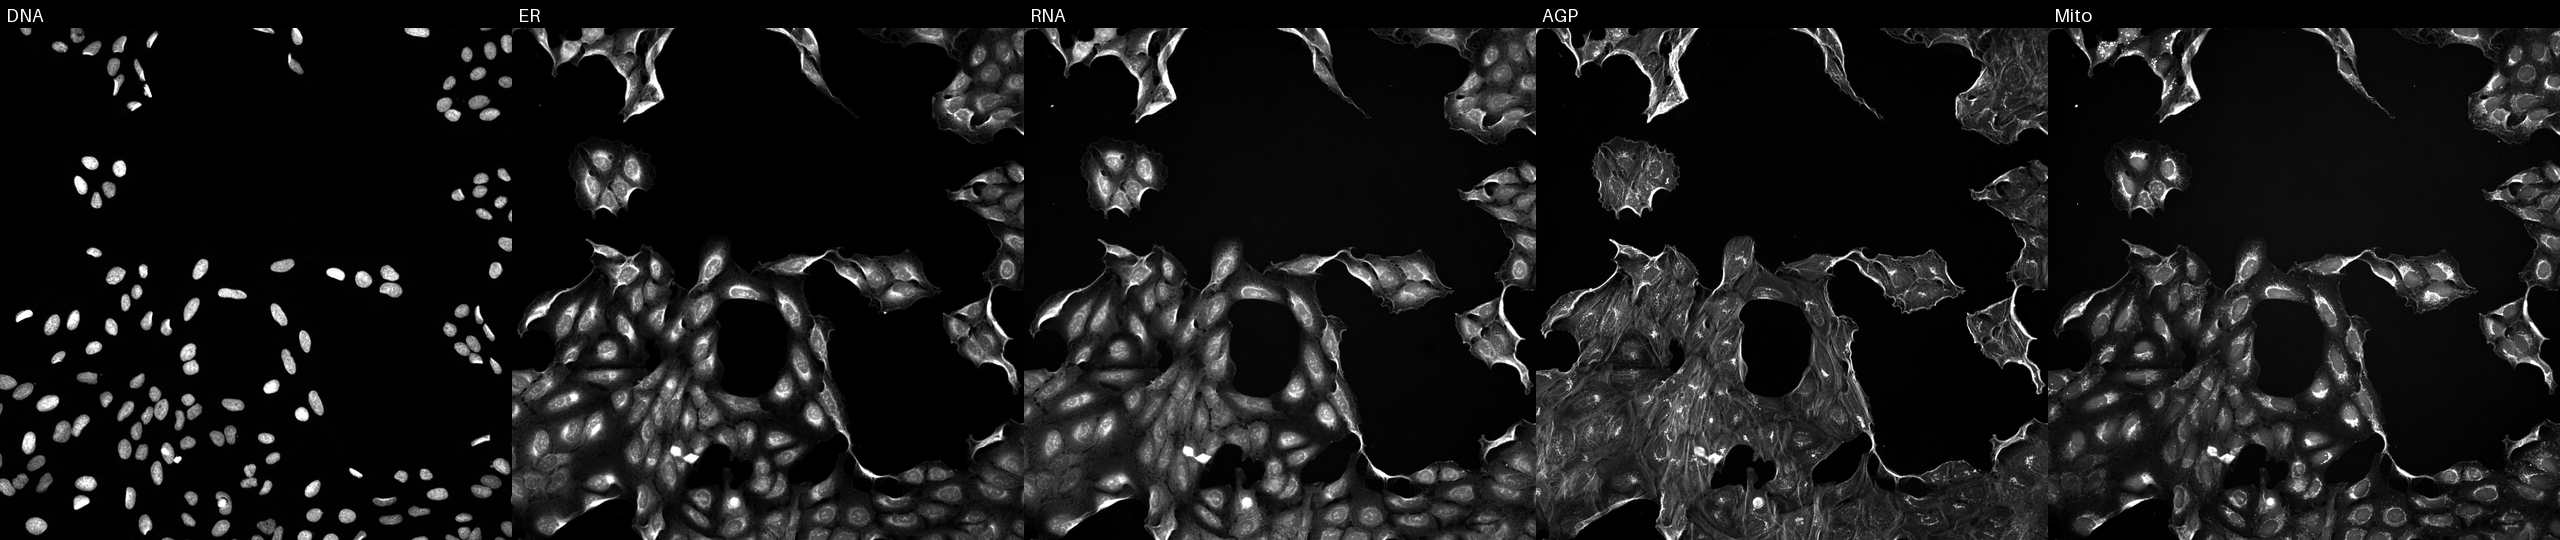
U2OS cells, Cell Painting assay, perturbed with a small-molecule compound (InChIKey NMKJFZCBCIUYHI-UHFFFAOYSA-N). The five panels, left to right, show DNA (nuclei); ER (endoplasmic reticulum); RNA (nucleoli and cytoplasmic RNA); AGP (actin cytoskeleton, Golgi, and plasma membrane); Mito (mitochondria). Each panel is percentile-stretched 16-bit fluorescence.